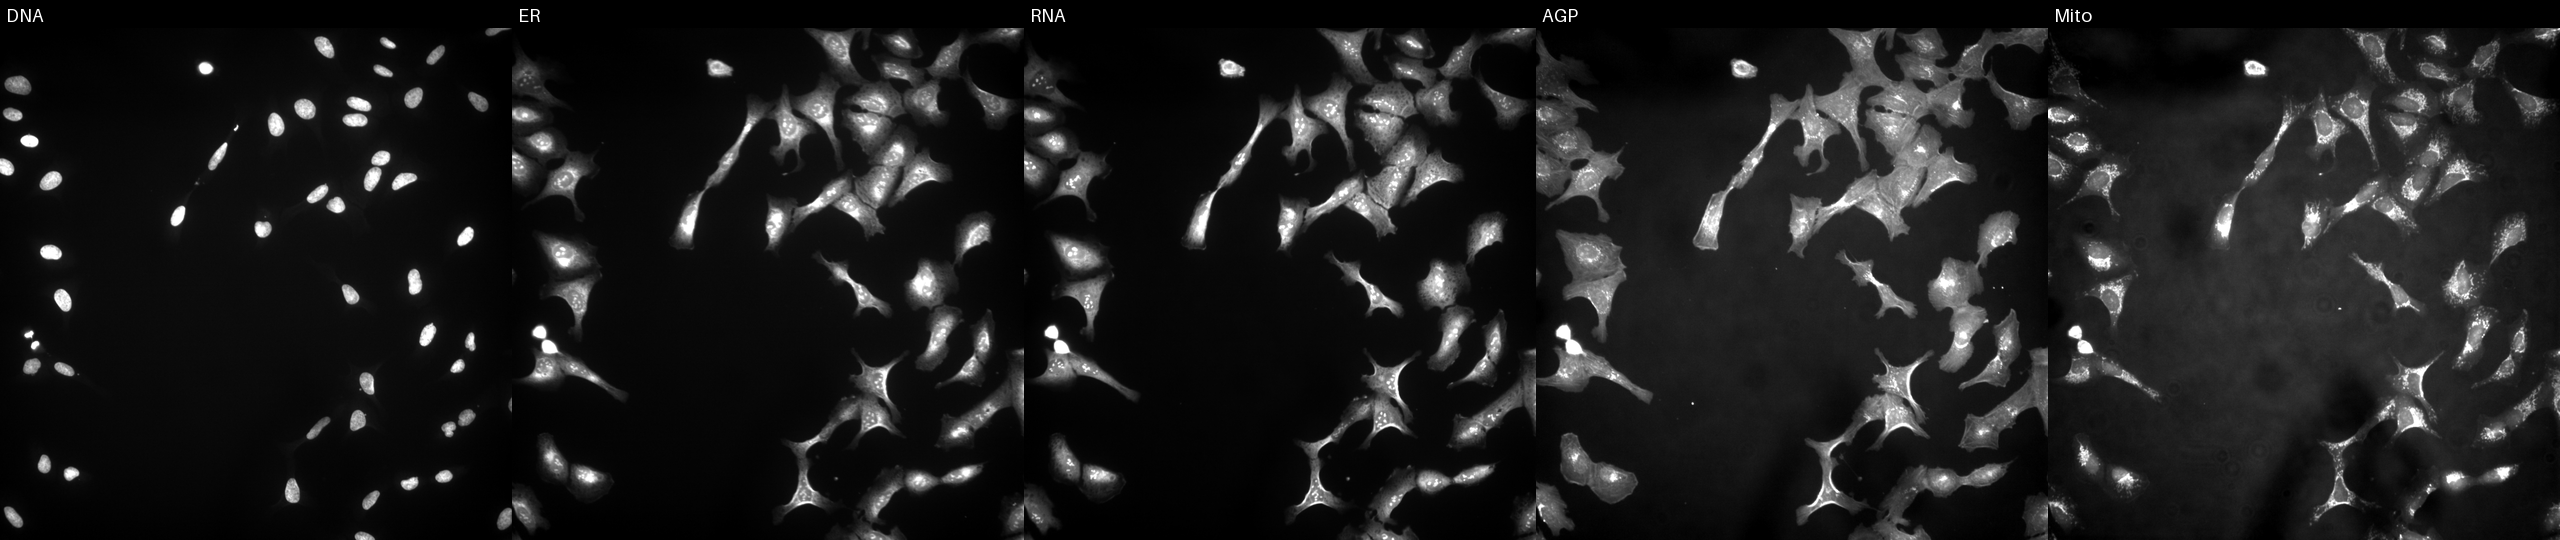
The five panels, left to right, show DNA, ER, RNA, AGP, and Mito. U2OS osteosarcoma cells expressing LUCIFERASE (ORF negative control) (JUMP id JCP2022_915130). Cell Painting assay, JUMP-CP dataset. Source 4, plate BR00123506, well H09.